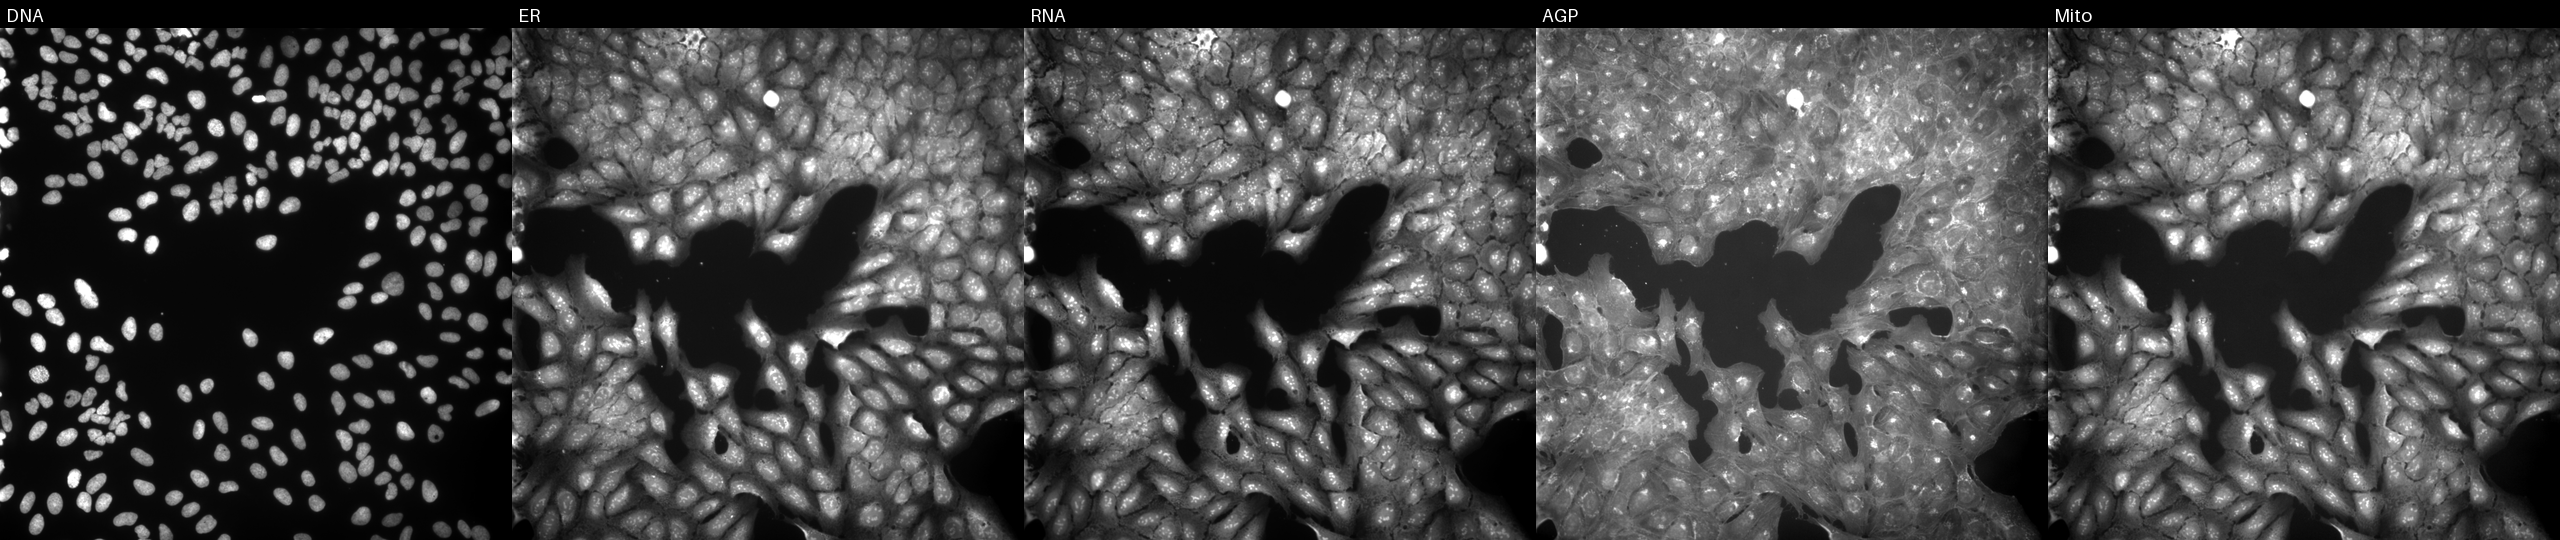
The five panels, left to right, show DNA (nuclei); ER (endoplasmic reticulum); RNA (nucleoli and cytoplasmic RNA); AGP (actin cytoskeleton, Golgi, and plasma membrane); Mito (mitochondria). U2OS osteosarcoma cells perturbed with a small-molecule compound (InChIKey DJFLTNZHNFZPMK-UHFFFAOYSA-N) (JUMP id JCP2022_016254). Cell Painting assay, JUMP-CP dataset. Source 9, plate GR00003381, well O14.